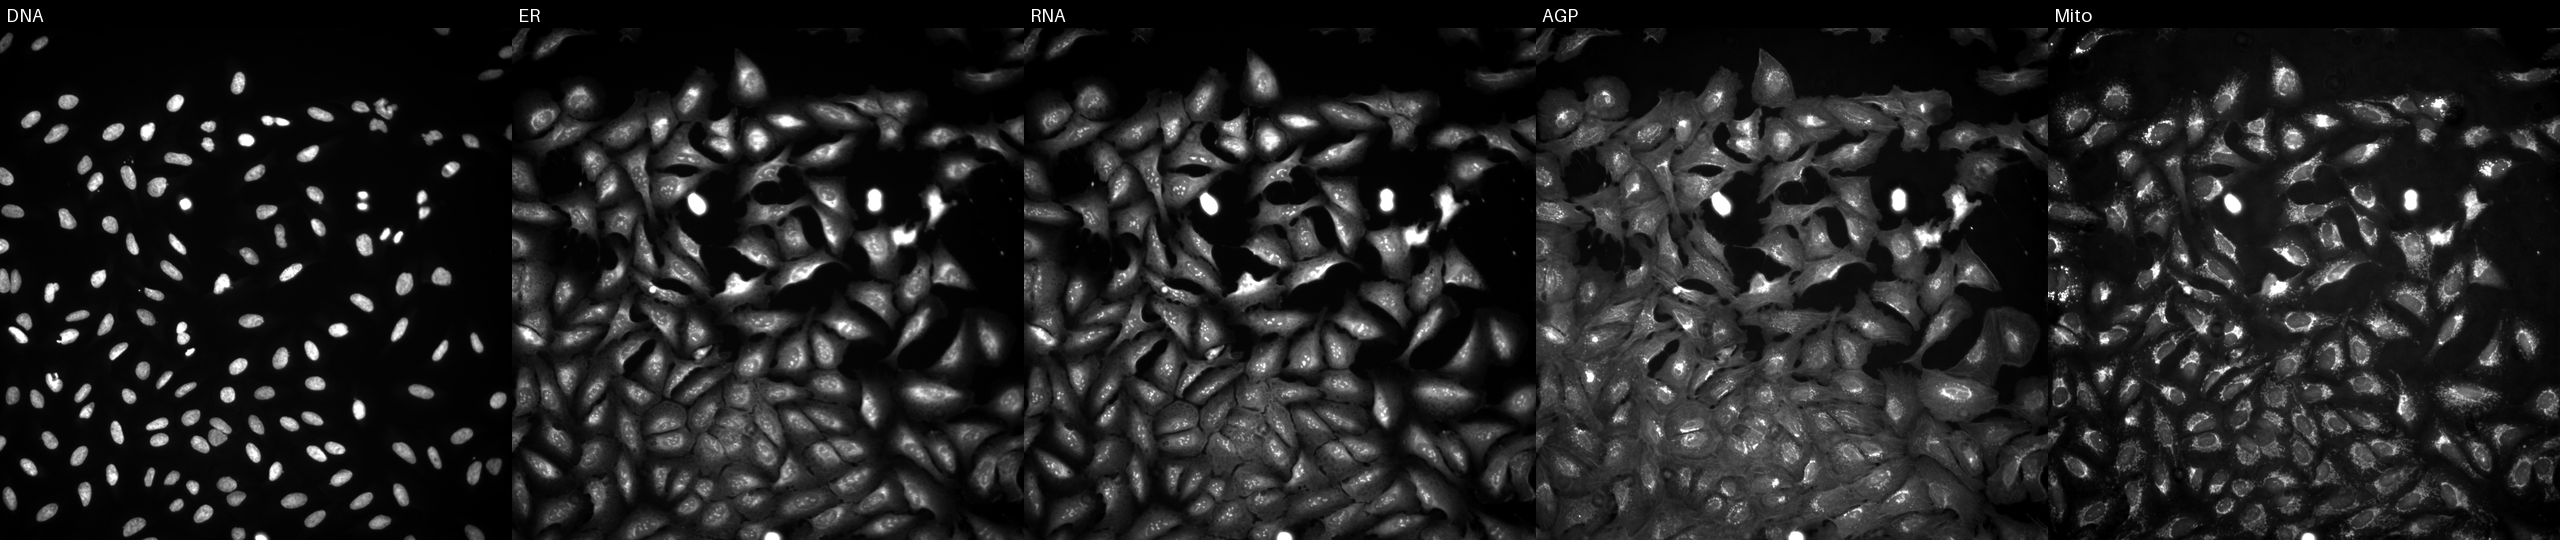
From left to right: DNA, ER, RNA, AGP, and Mito. U2OS osteosarcoma cells exposed to the positive-control compound quinidine. Cell Painting assay, JUMP-CP dataset. Source 4, plate BR00124787, well P23.